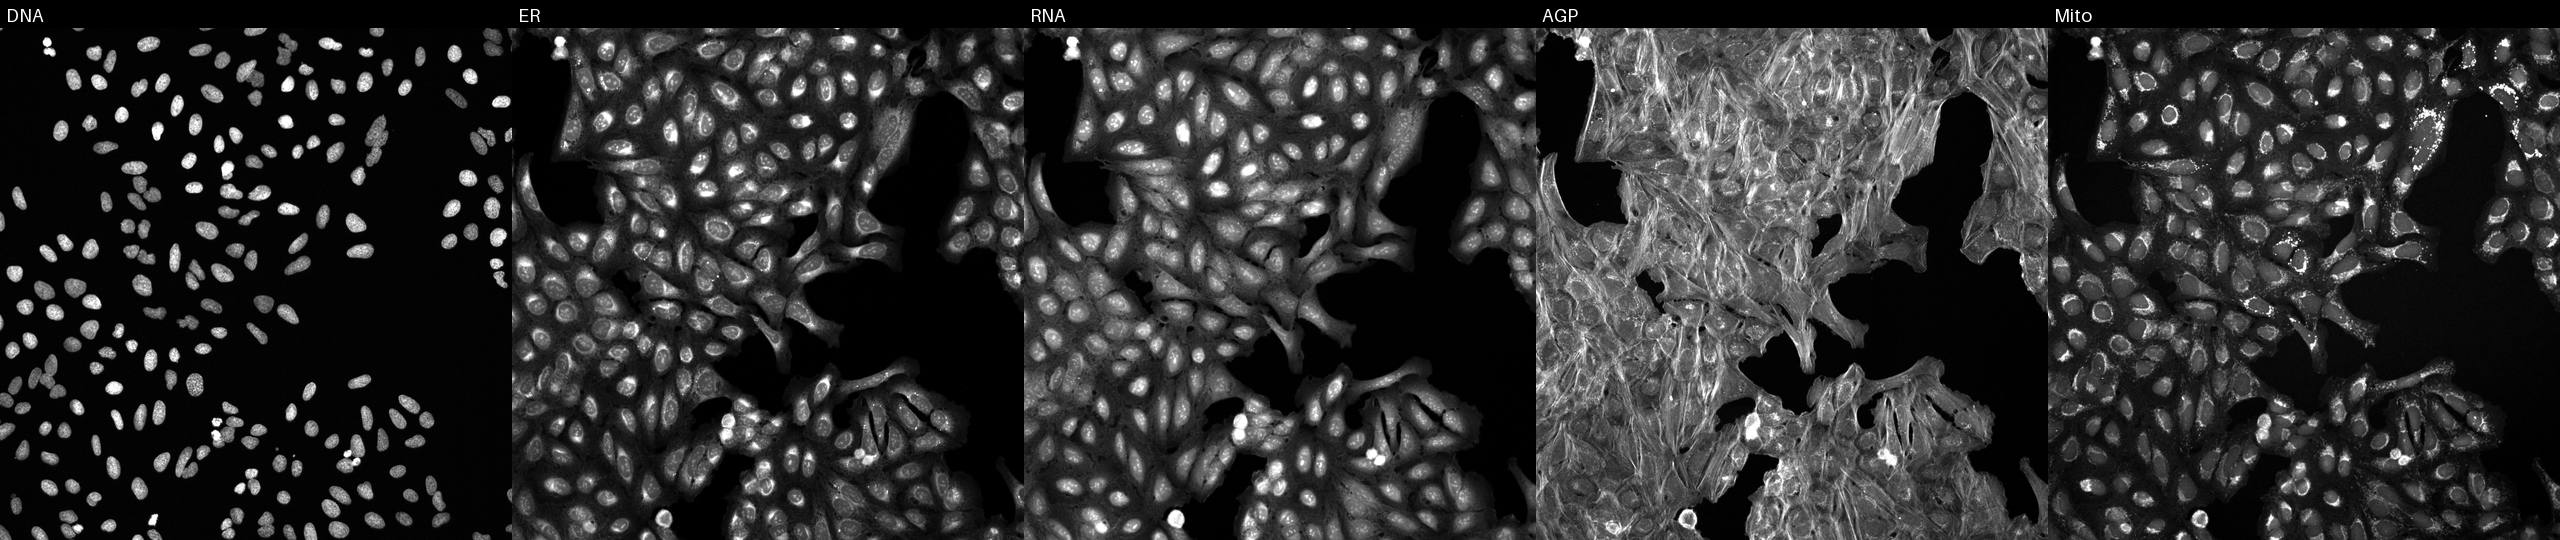
Channels (left→right): DNA, ER, RNA, AGP, and Mito. U2OS osteosarcoma cells exposed to DMSO alone as a negative control (JUMP id JCP2022_033924). Cell Painting assay, JUMP-CP dataset.